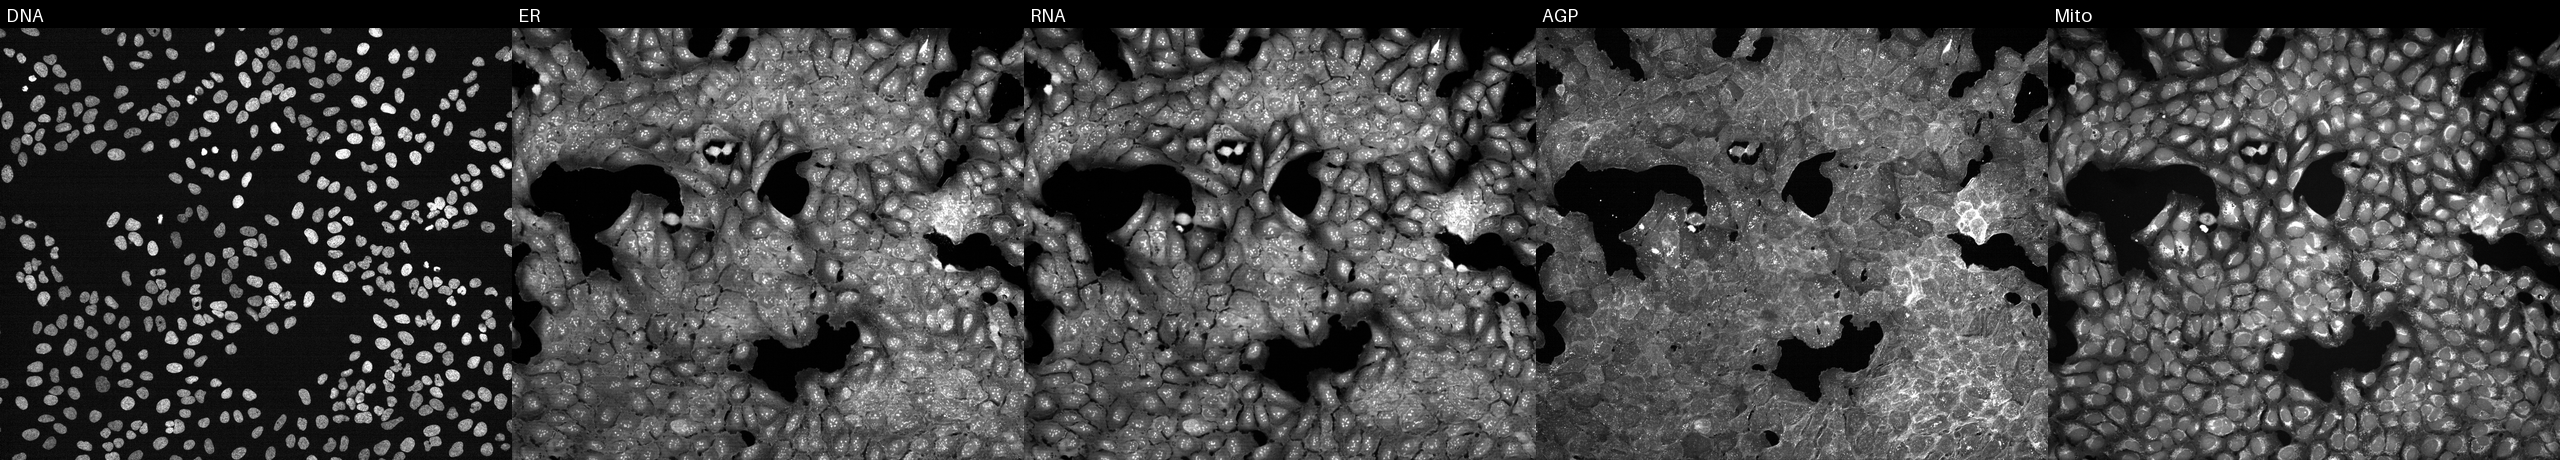
Five-channel Cell Painting image of U2OS cells perturbed with a small-molecule compound (InChIKey TXZPMHLMPKIUGK-UHFFFAOYSA-N) (JUMP id JCP2022_087474). From left to right: DNA (nuclei); ER (endoplasmic reticulum); RNA (nucleoli and cytoplasmic RNA); AGP (actin cytoskeleton, Golgi, and plasma membrane); Mito (mitochondria).